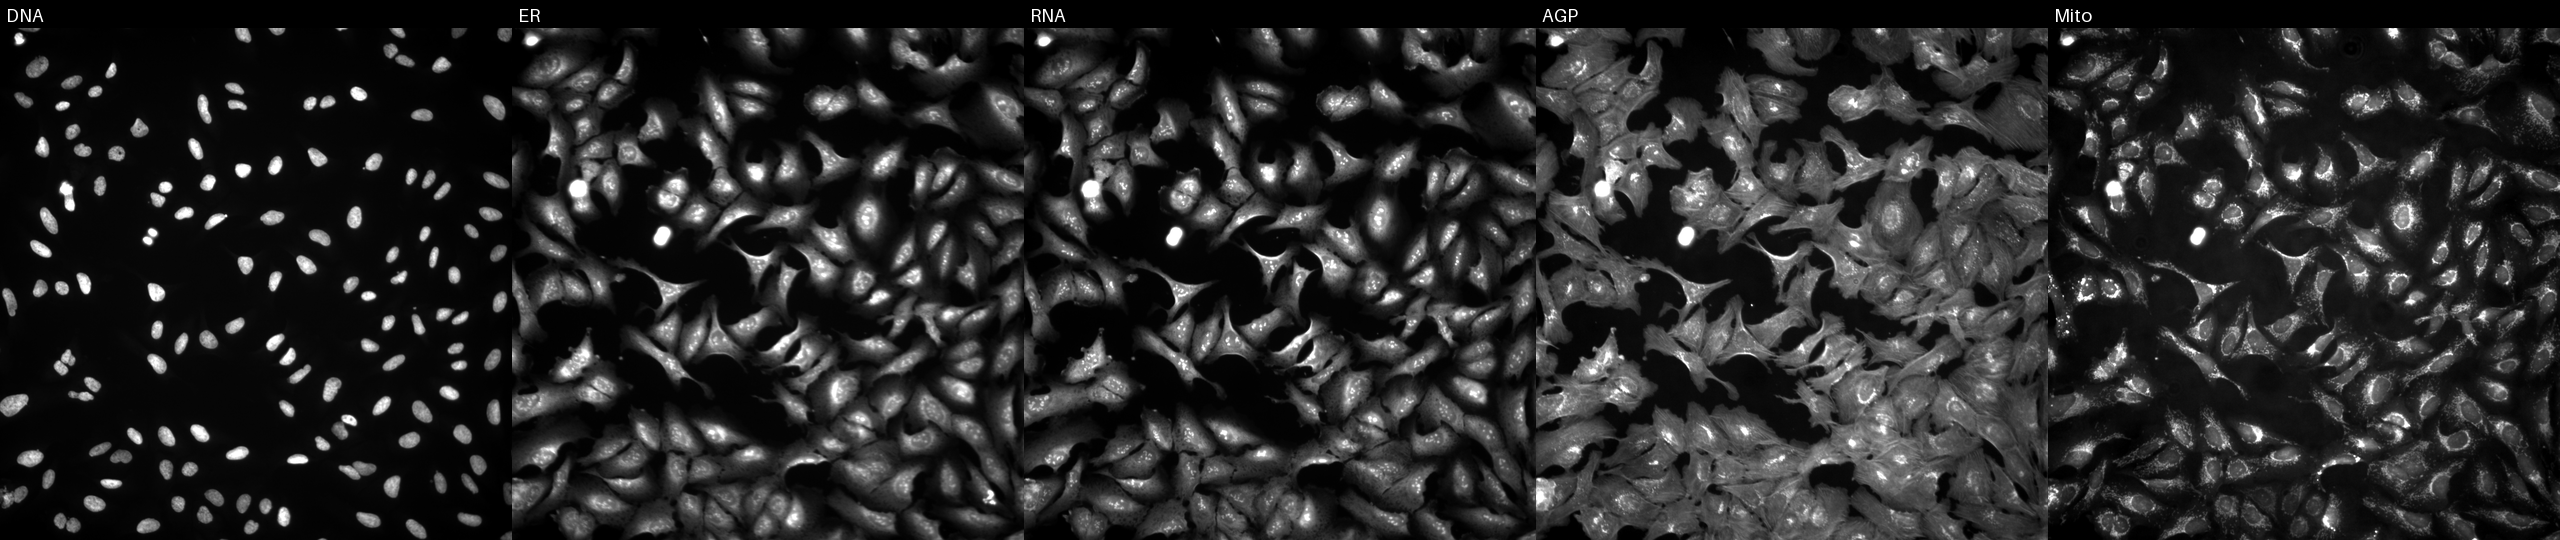
JUMP Cell Painting — ORF plate. U2OS cells transduced with an ORF construct for UQCRC2. Channels (left→right): DNA, ER, RNA, AGP, and Mito.